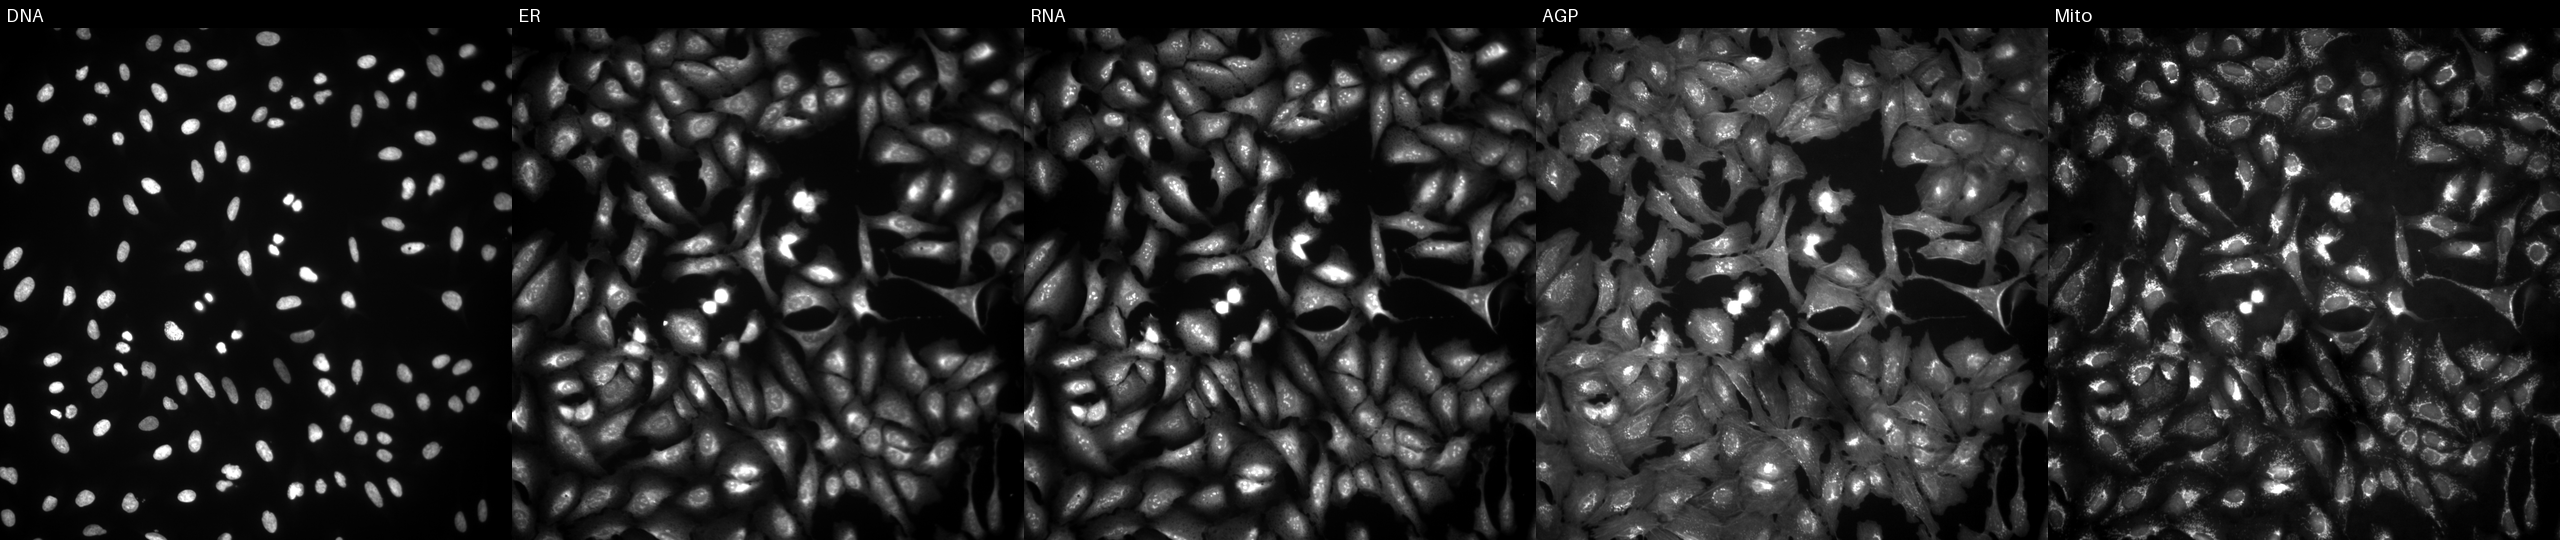
Five-channel Cell Painting image of U2OS cells with RNF10 overexpressed (ORF). From left to right: DNA, ER, RNA, AGP, and Mito.